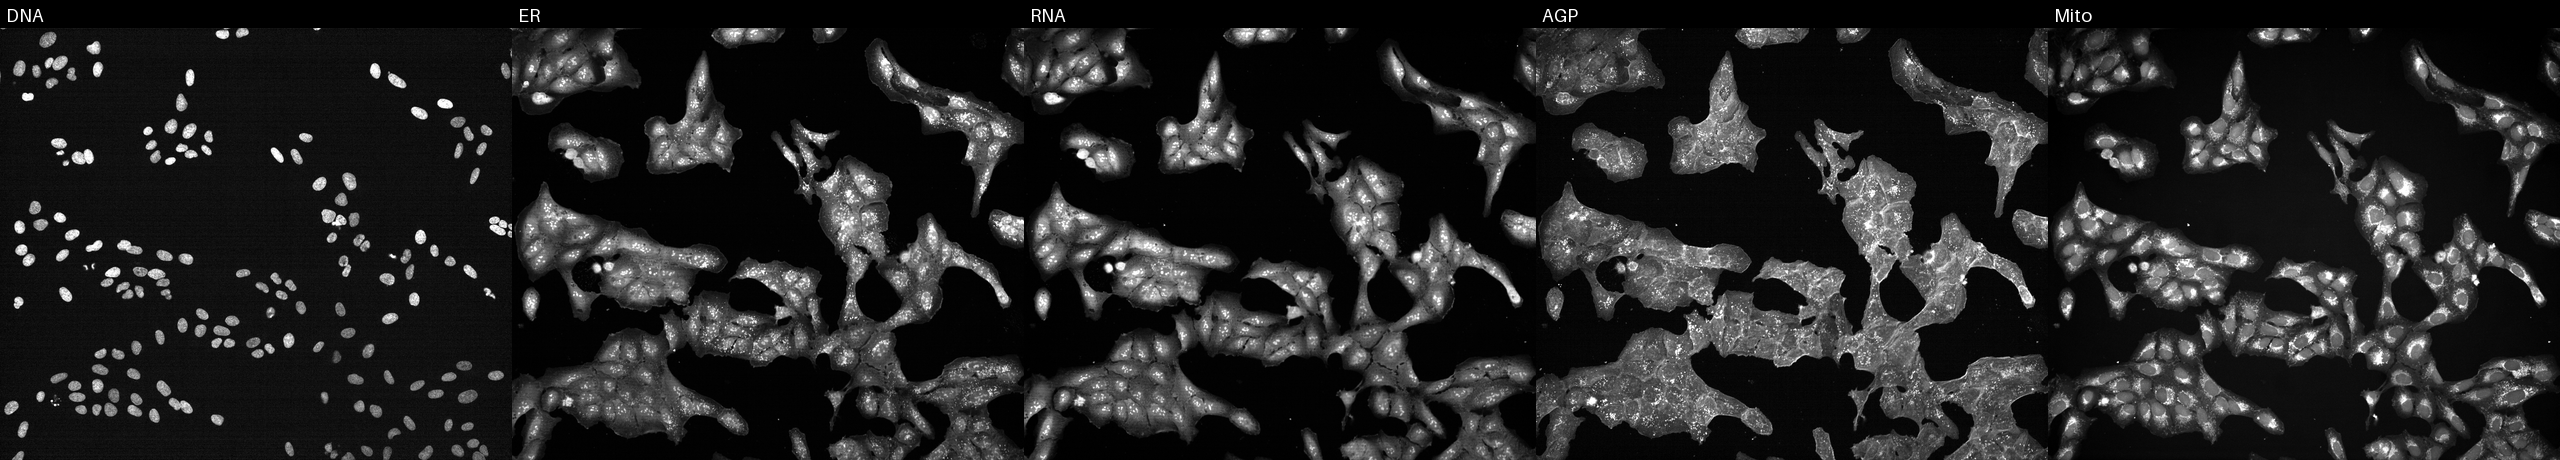
Five-channel Cell Painting image of U2OS cells perturbed with a small-molecule compound [SMILES: Cc1cc(CN)cc(C)c1NC(=O)c1ccc(-c2cc(Cl)ccc2Cl)o1] (JUMP id JCP2022_076300). Panels show, left to right, Hoechst 33342, concanavalin A, SYTO 14, phalloidin and WGA, MitoTracker. Source 7, plate CP2-SC1-25, well M16.